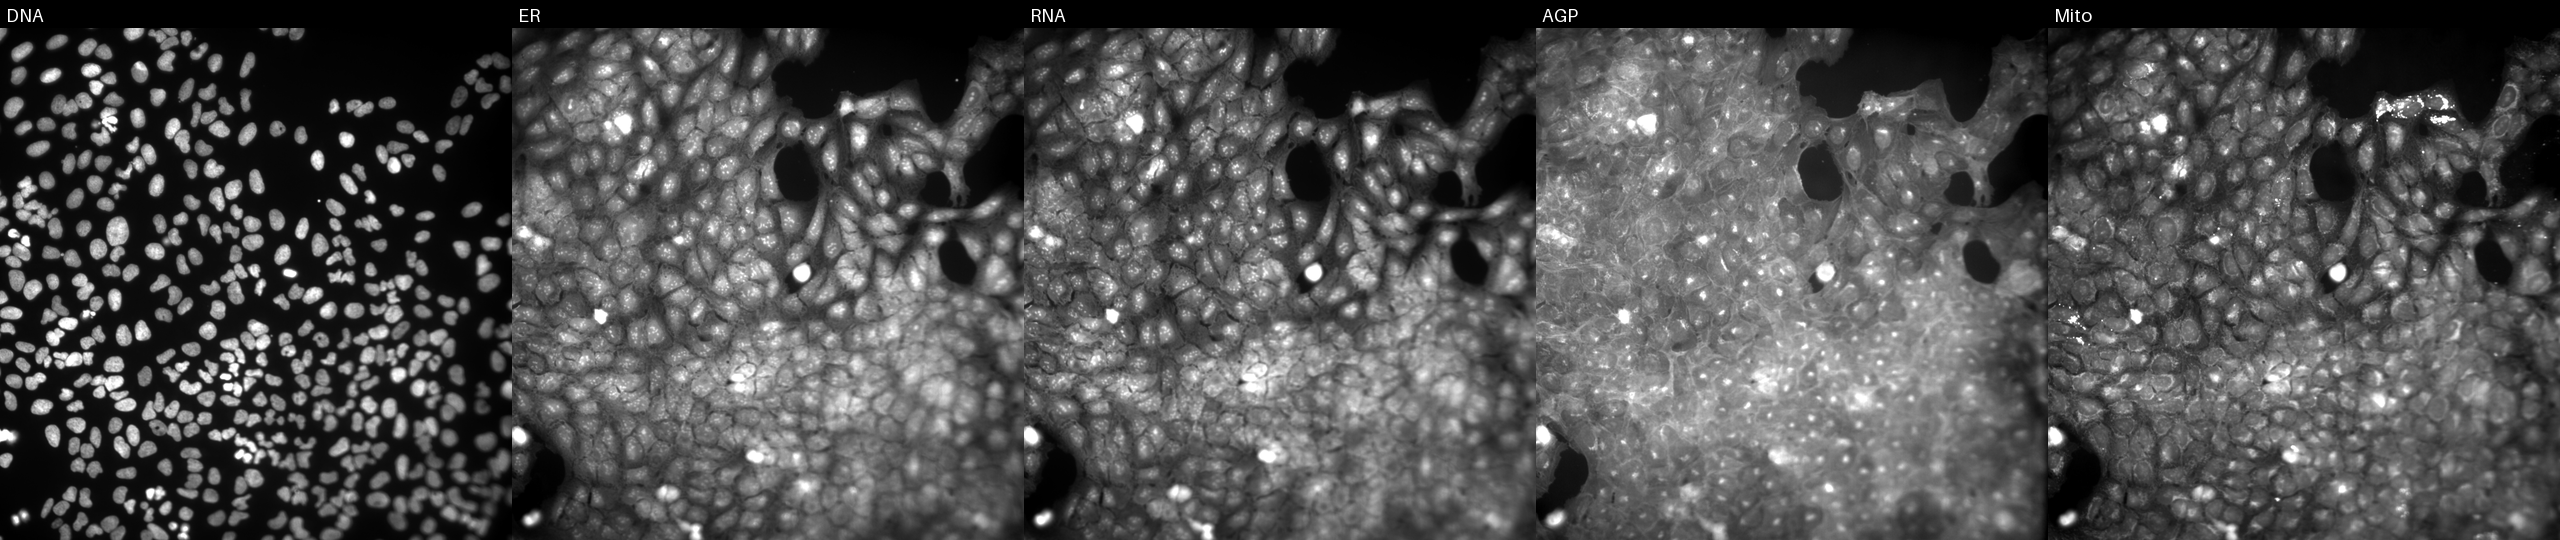
U2OS cells, Cell Painting assay, perturbed with a small-molecule compound (InChIKey FRHYGDBARSVRMC-UHFFFAOYSA-N) (JUMP id JCP2022_022460). The five panels, left to right, show DNA, ER, RNA, AGP, and Mito. Each panel is percentile-stretched 16-bit fluorescence. Source 9, plate GR00003381, well AB46.